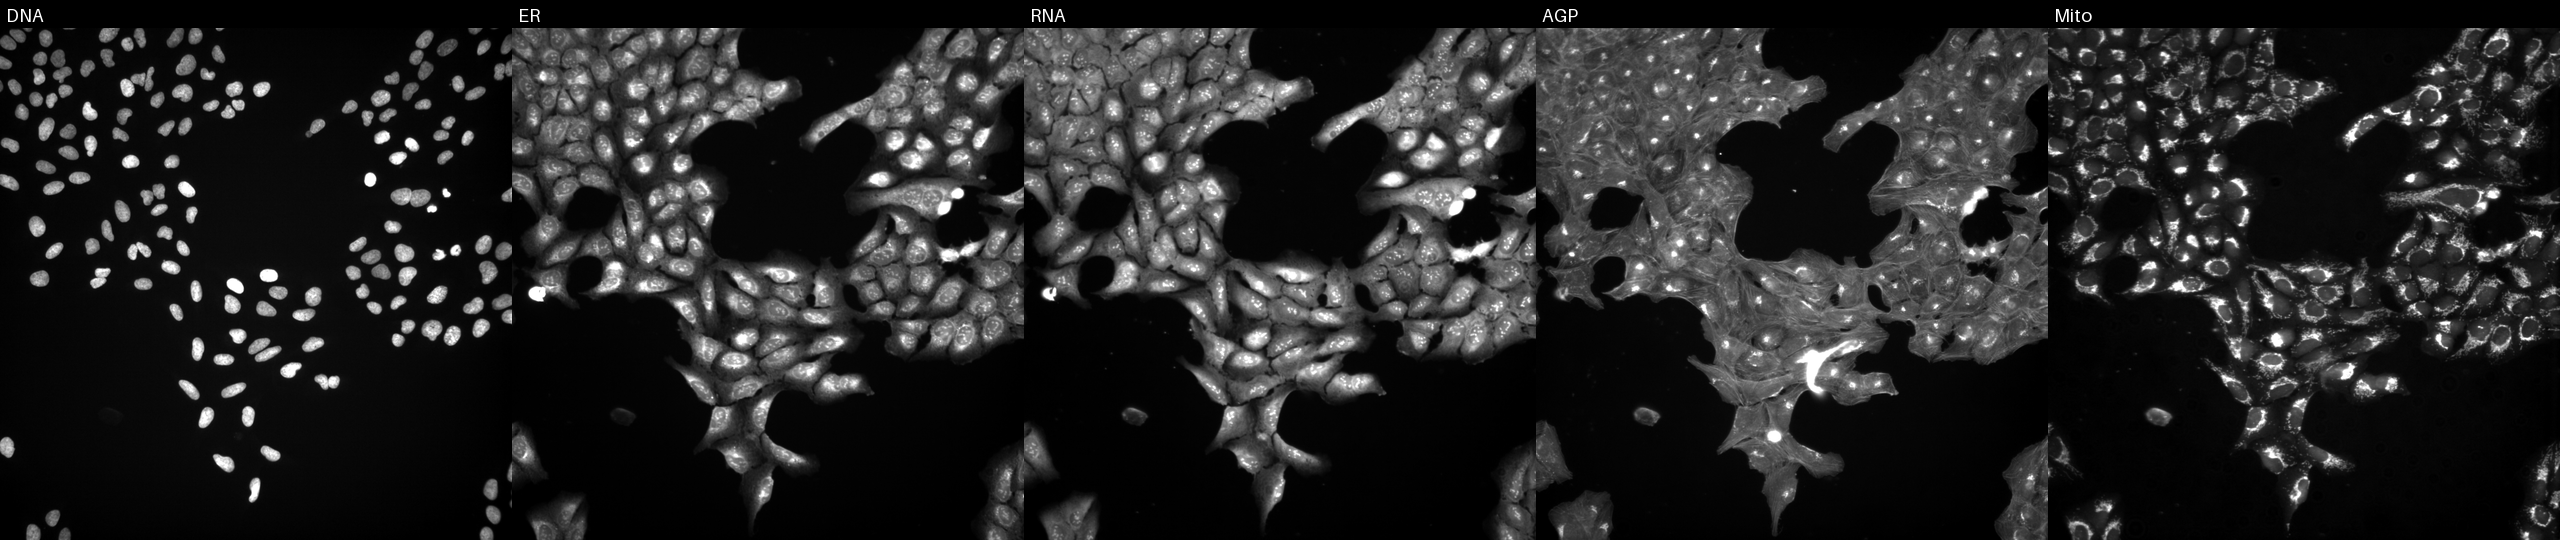
Panels show, left to right, DNA (nuclei); ER (endoplasmic reticulum); RNA (nucleoli and cytoplasmic RNA); AGP (actin cytoskeleton, Golgi, and plasma membrane); Mito (mitochondria). U2OS osteosarcoma cells treated with a small-molecule compound (JUMP id JCP2022_008576). Cell Painting assay, JUMP-CP dataset. Source 3, plate BR5867b3, well H10.